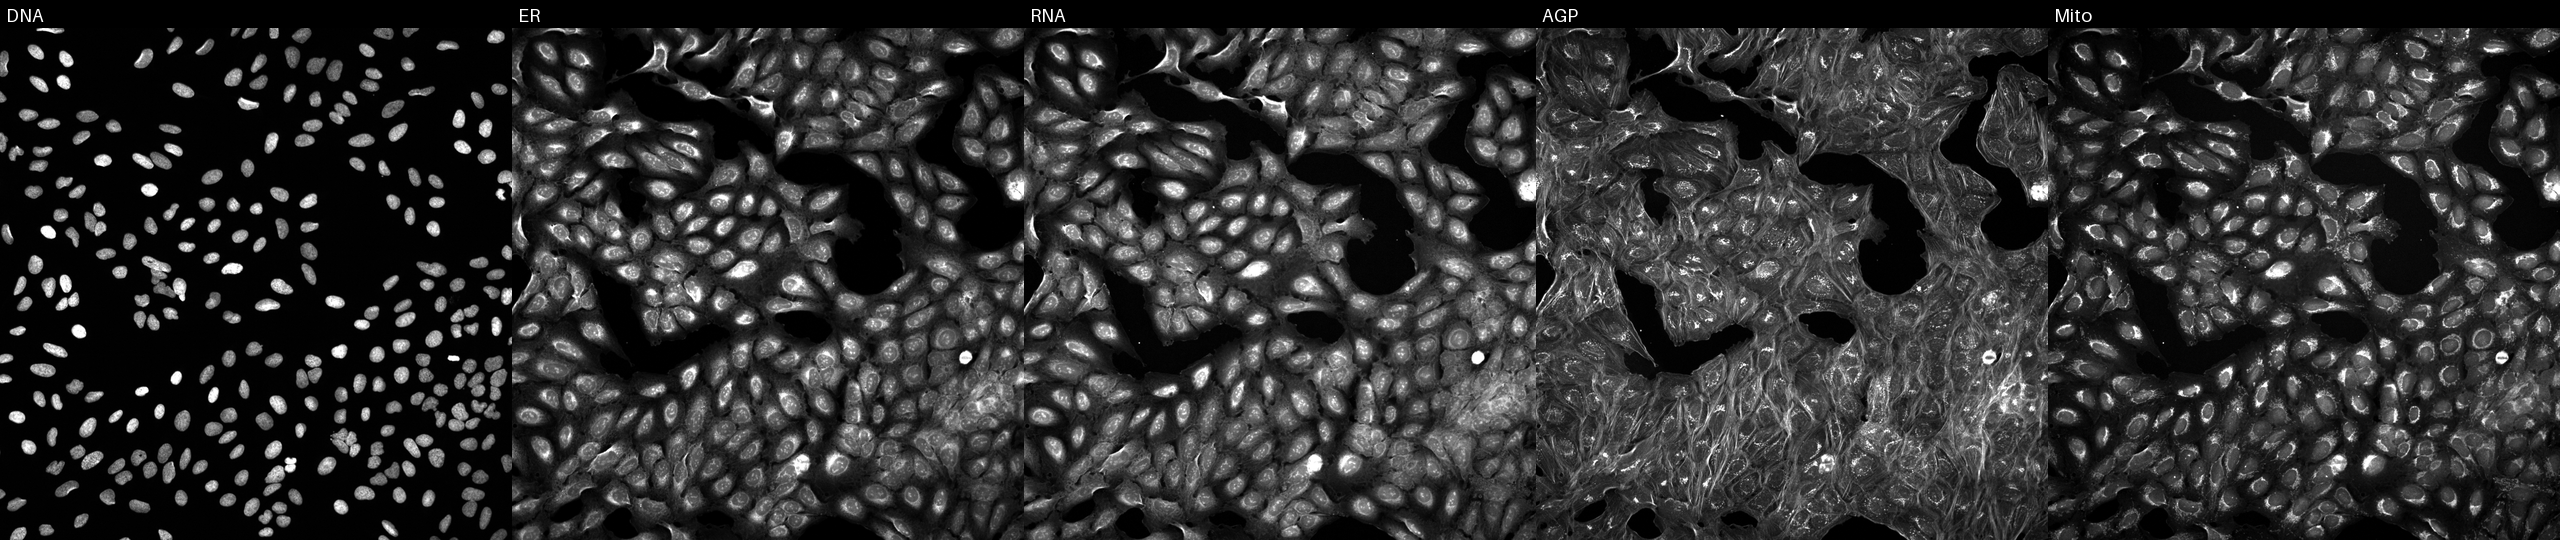
JUMP Cell Painting — TARGET2 plate. U2OS cells exposed to DMSO alone as a negative control. Panels show, left to right, Hoechst 33342, concanavalin A, SYTO 14, phalloidin and WGA, MitoTracker.